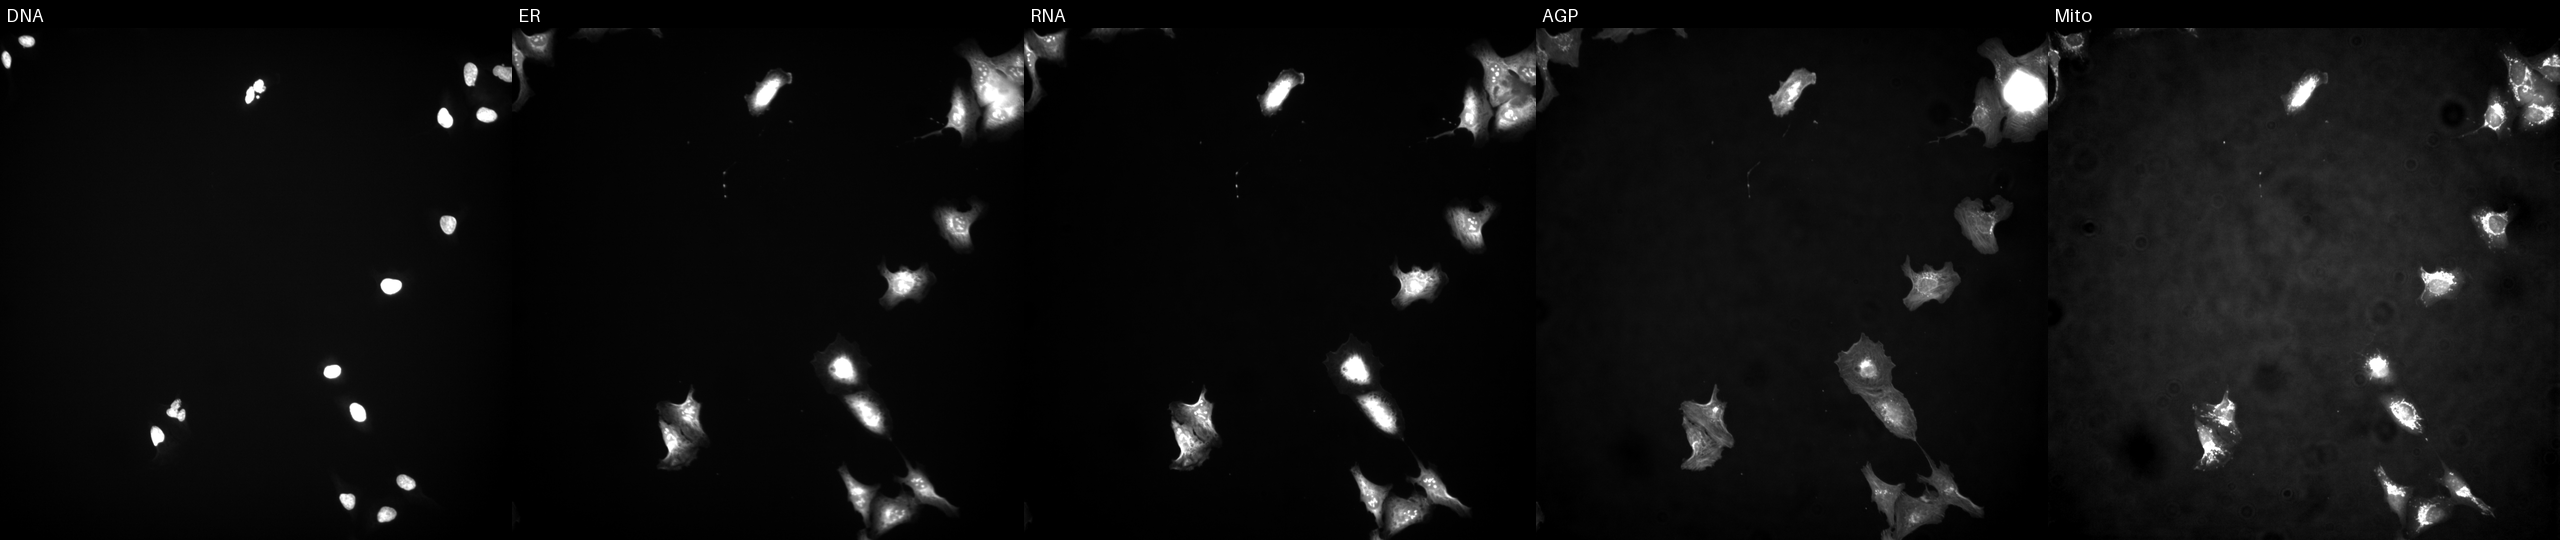
This image strip shows the five Cell Painting channels for a single field of U2OS cells transduced with an ORF construct for C9orf57. The five panels, left to right, show DNA (nuclei); ER (endoplasmic reticulum); RNA (nucleoli and cytoplasmic RNA); AGP (actin cytoskeleton, Golgi, and plasma membrane); Mito (mitochondria).